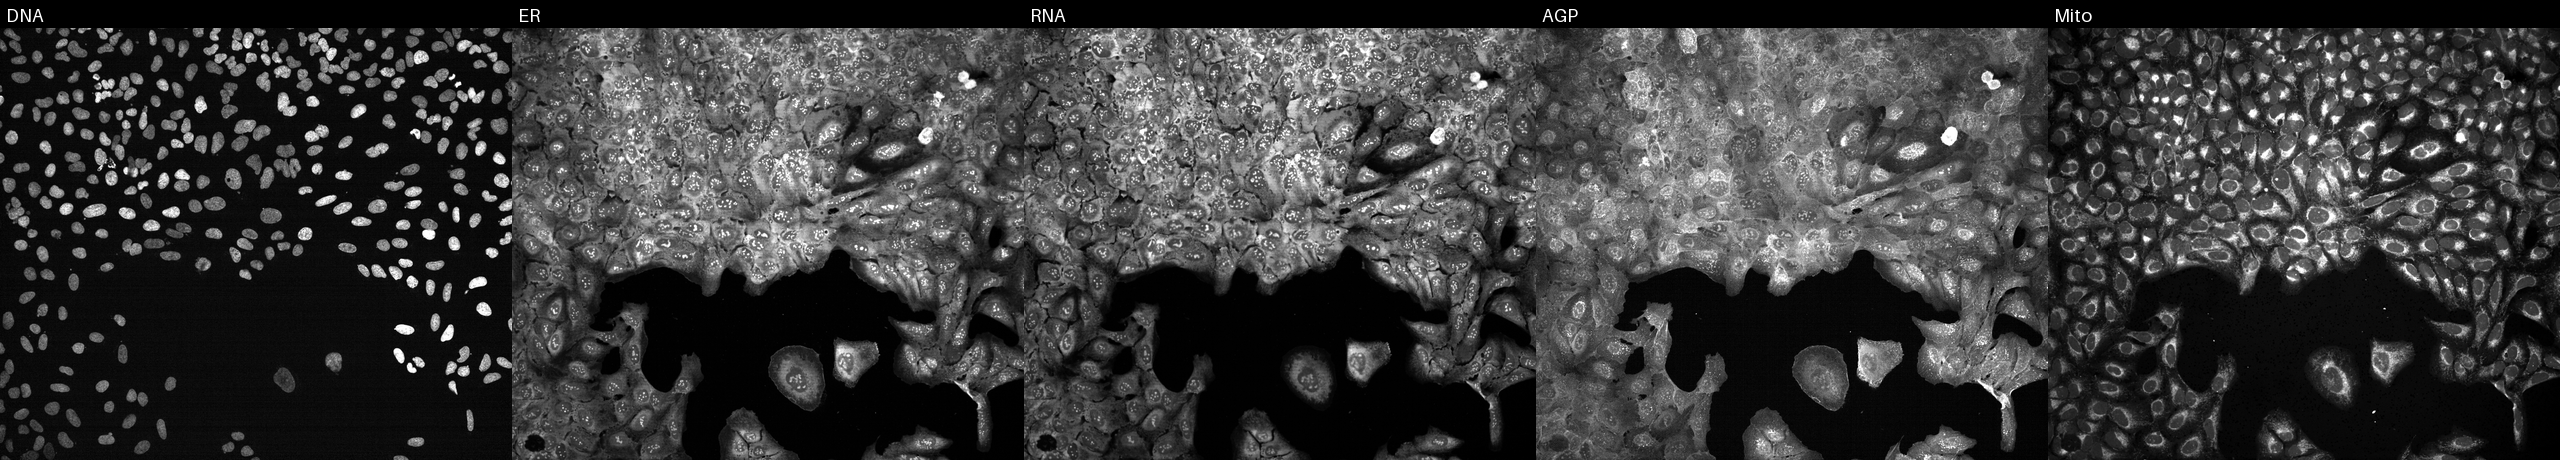
This image strip shows the five Cell Painting channels for a single field of U2OS cells following CRISPR knockout of TTLL1 (JUMP id JCP2022_807383). Panels show, left to right, DNA (nuclei); ER (endoplasmic reticulum); RNA (nucleoli and cytoplasmic RNA); AGP (actin cytoskeleton, Golgi, and plasma membrane); Mito (mitochondria). Source 13, plate CP-CC9-R4-04, well N03.